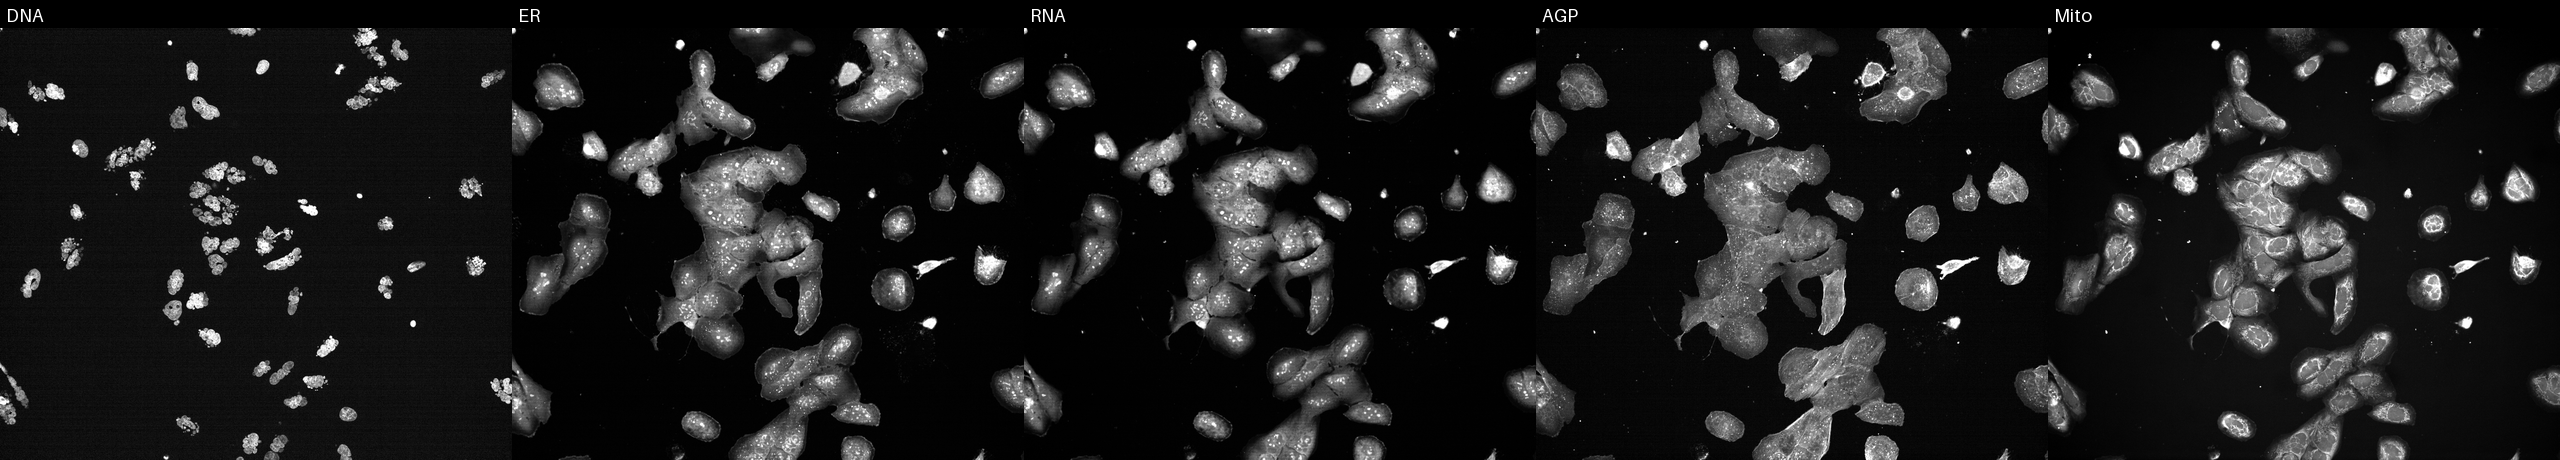
High-content fluorescence microscopy (Cell Painting). Cell line: U2OS. Perturbation: exposed to a small-molecule compound (InChIKey QXRSDHAAWVKZLJ-UHFFFAOYSA-N) (JUMP id JCP2022_076573). Channels (left→right): DNA, ER, RNA, AGP, and Mito.